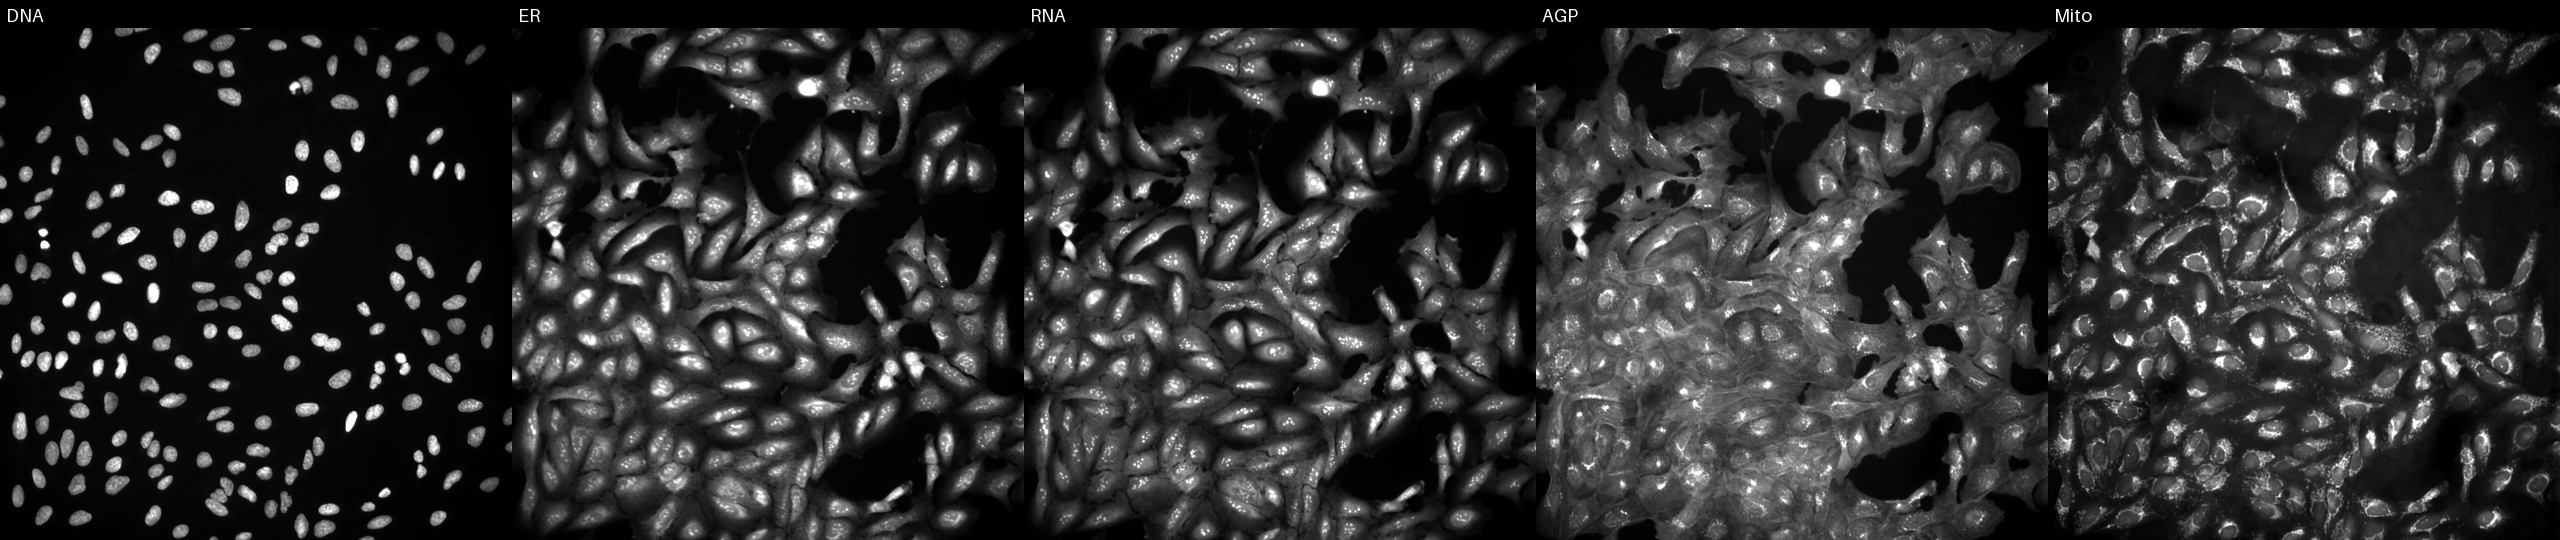
Five-channel Cell Painting image of U2OS cells untreated (empty-well control). Channels (left→right): Hoechst 33342, concanavalin A, SYTO 14, phalloidin and WGA, MitoTracker. Source 4, plate BR00123946, well K04.